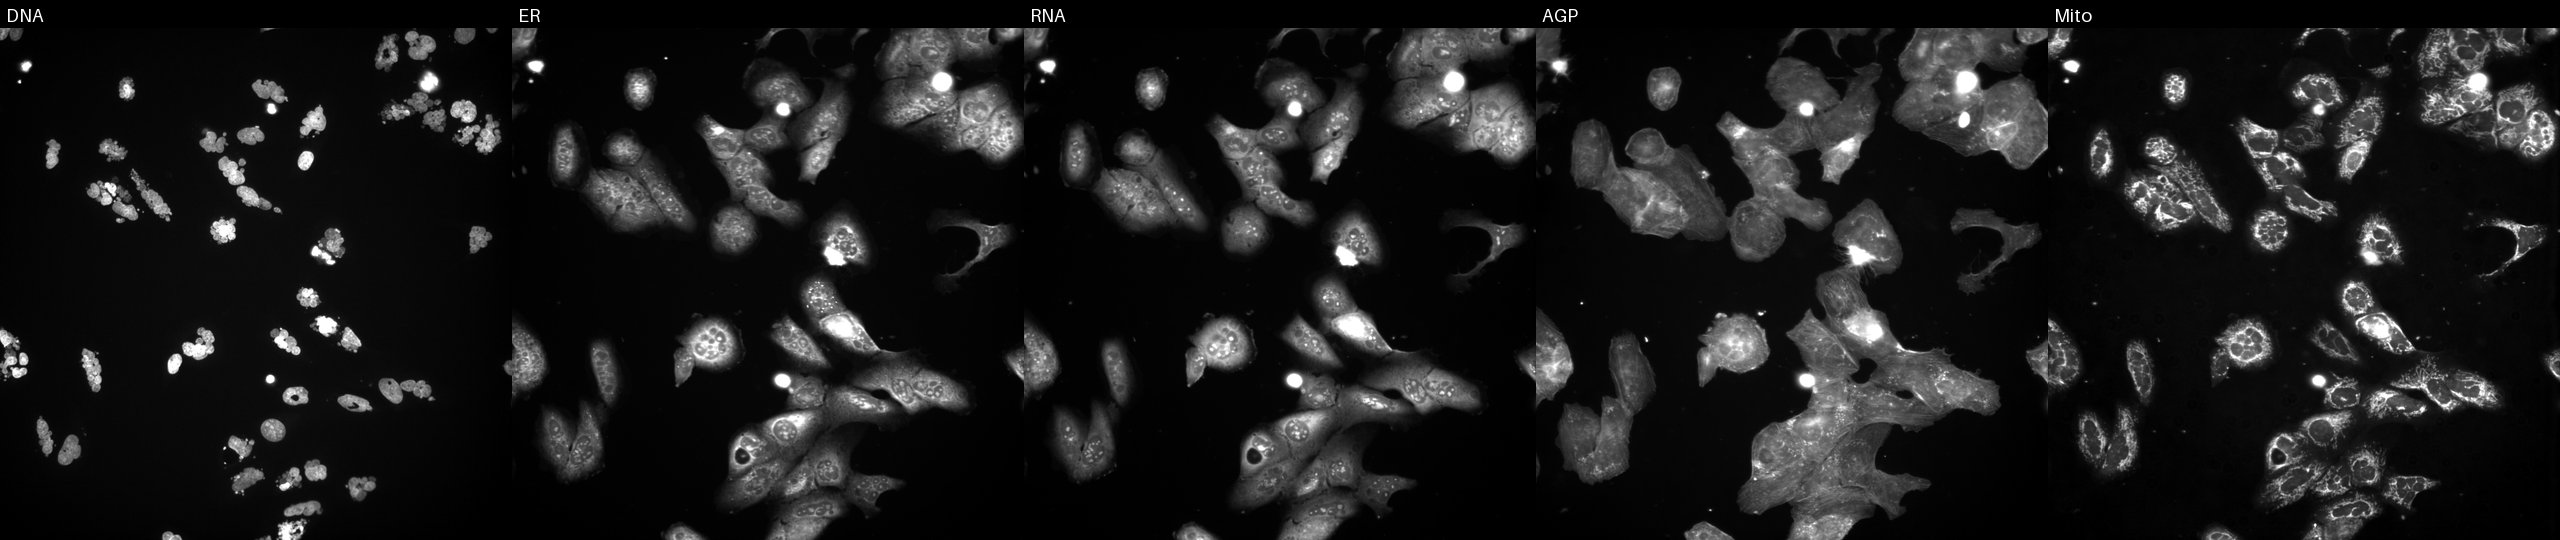
Panels show, left to right, DNA, ER, RNA, AGP, and Mito. U2OS osteosarcoma cells perturbed with a small-molecule compound (InChIKey QXRSDHAAWVKZLJ-UHFFFAOYSA-N) [SMILES: CC(=Cc1csc(C)n1)C1CC2OC2(C)CCCC(C)C(O)C(C)C(=O)C(C)(C)C(O)CC(=O)O1] (JUMP id JCP2022_076573). Cell Painting assay, JUMP-CP dataset. Source 3, plate JCPQC052, well D10.